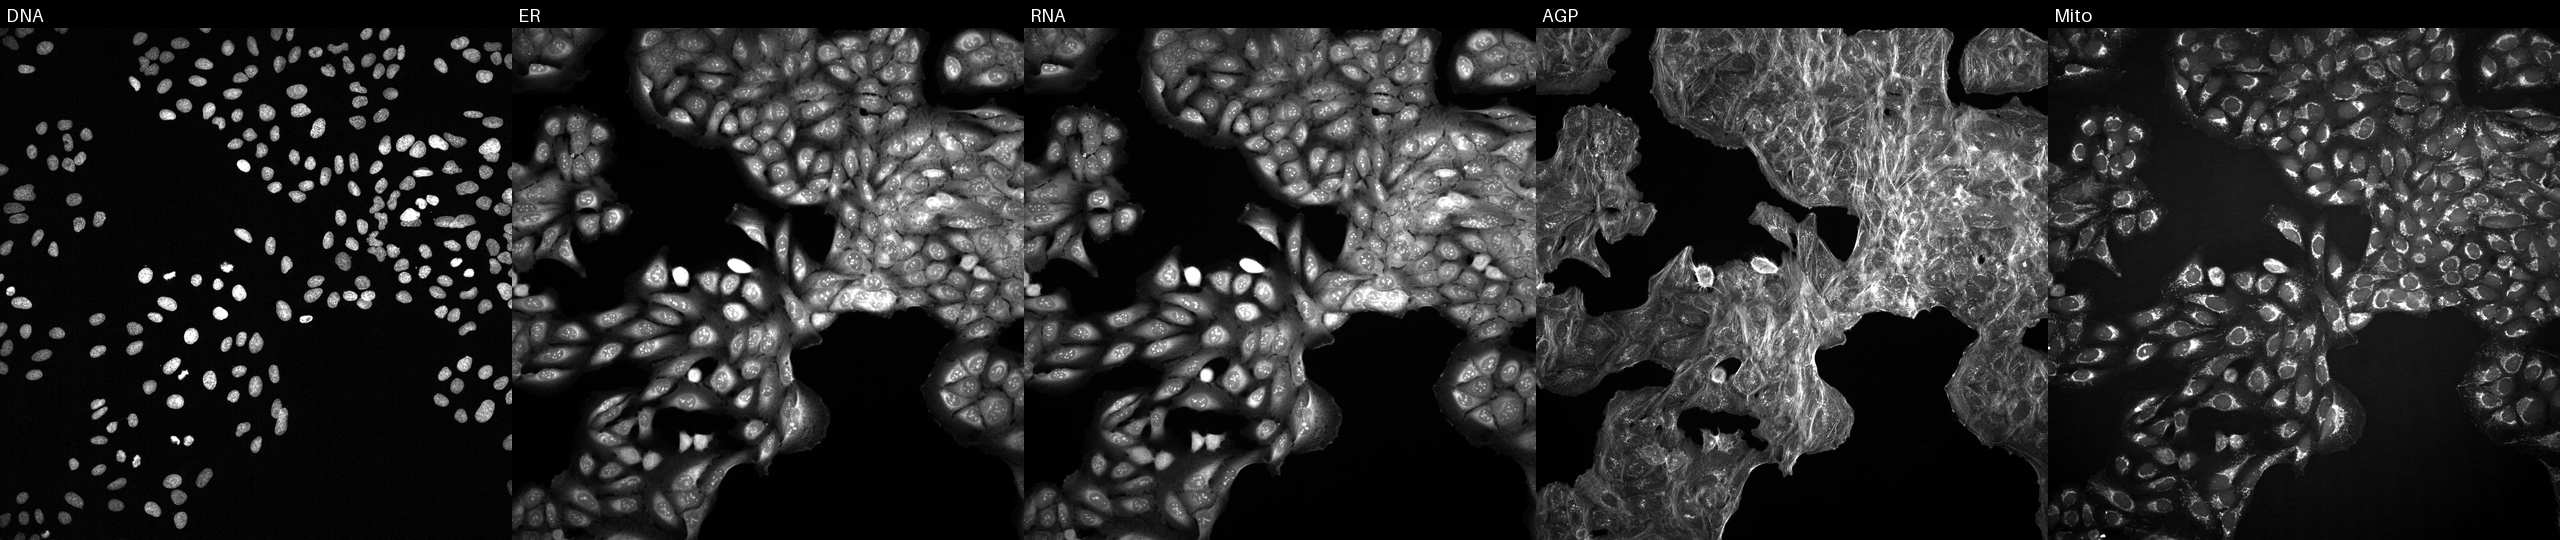
High-content fluorescence microscopy (Cell Painting). Cell line: U2OS. Perturbation: exposed to a small-molecule compound (InChIKey CRRIKPSEZXKTNQ-UHFFFAOYSA-N) (JUMP id JCP2022_013027). From left to right: DNA, ER, RNA, AGP, and Mito.